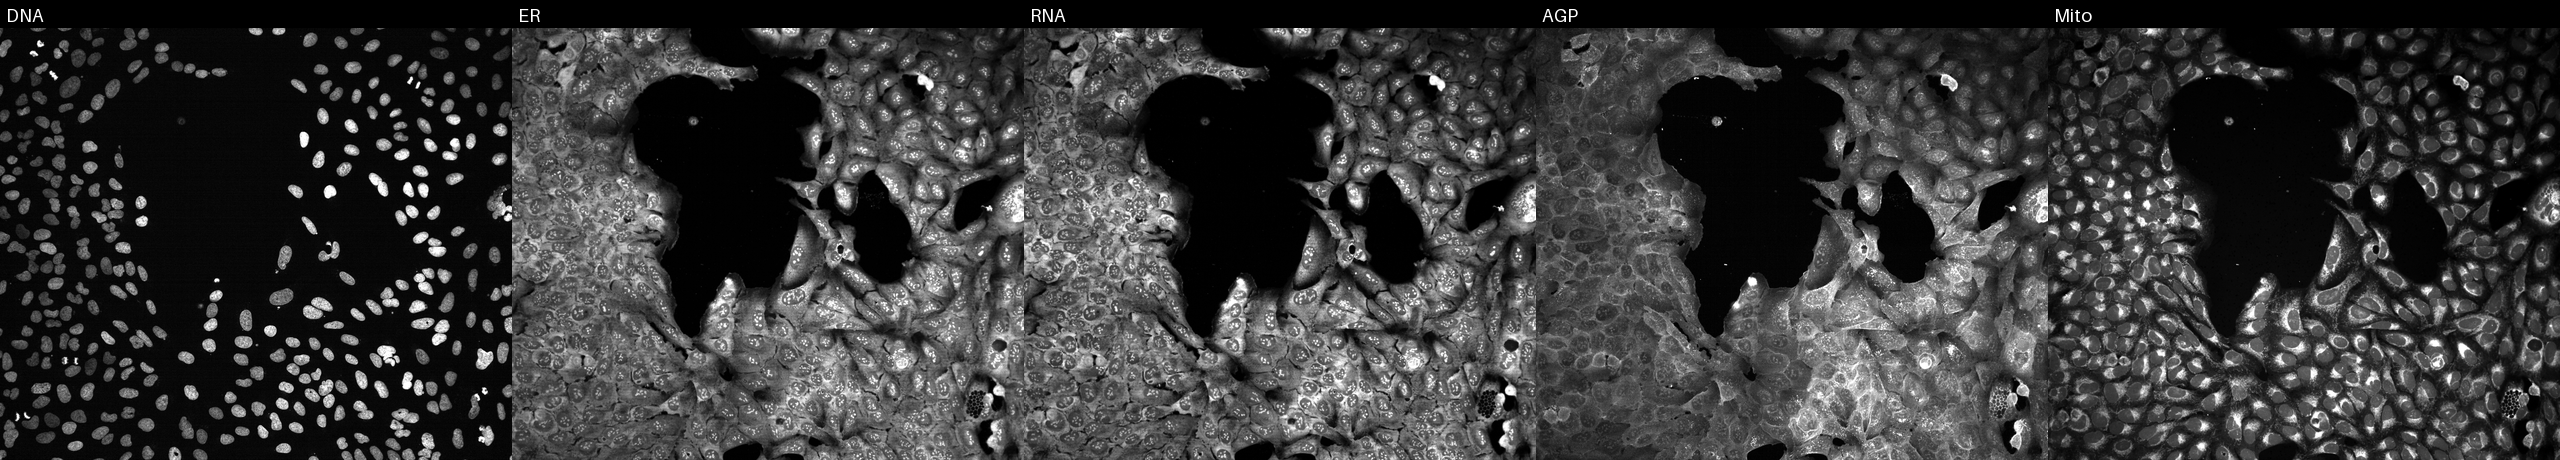
This image strip shows the five Cell Painting channels for a single field of U2OS cells with PRSS48 knocked out by CRISPR. Panels show, left to right, DNA (nuclei); ER (endoplasmic reticulum); RNA (nucleoli and cytoplasmic RNA); AGP (actin cytoskeleton, Golgi, and plasma membrane); Mito (mitochondria). Source 13, plate CP-CC9-R6-19, well K04.